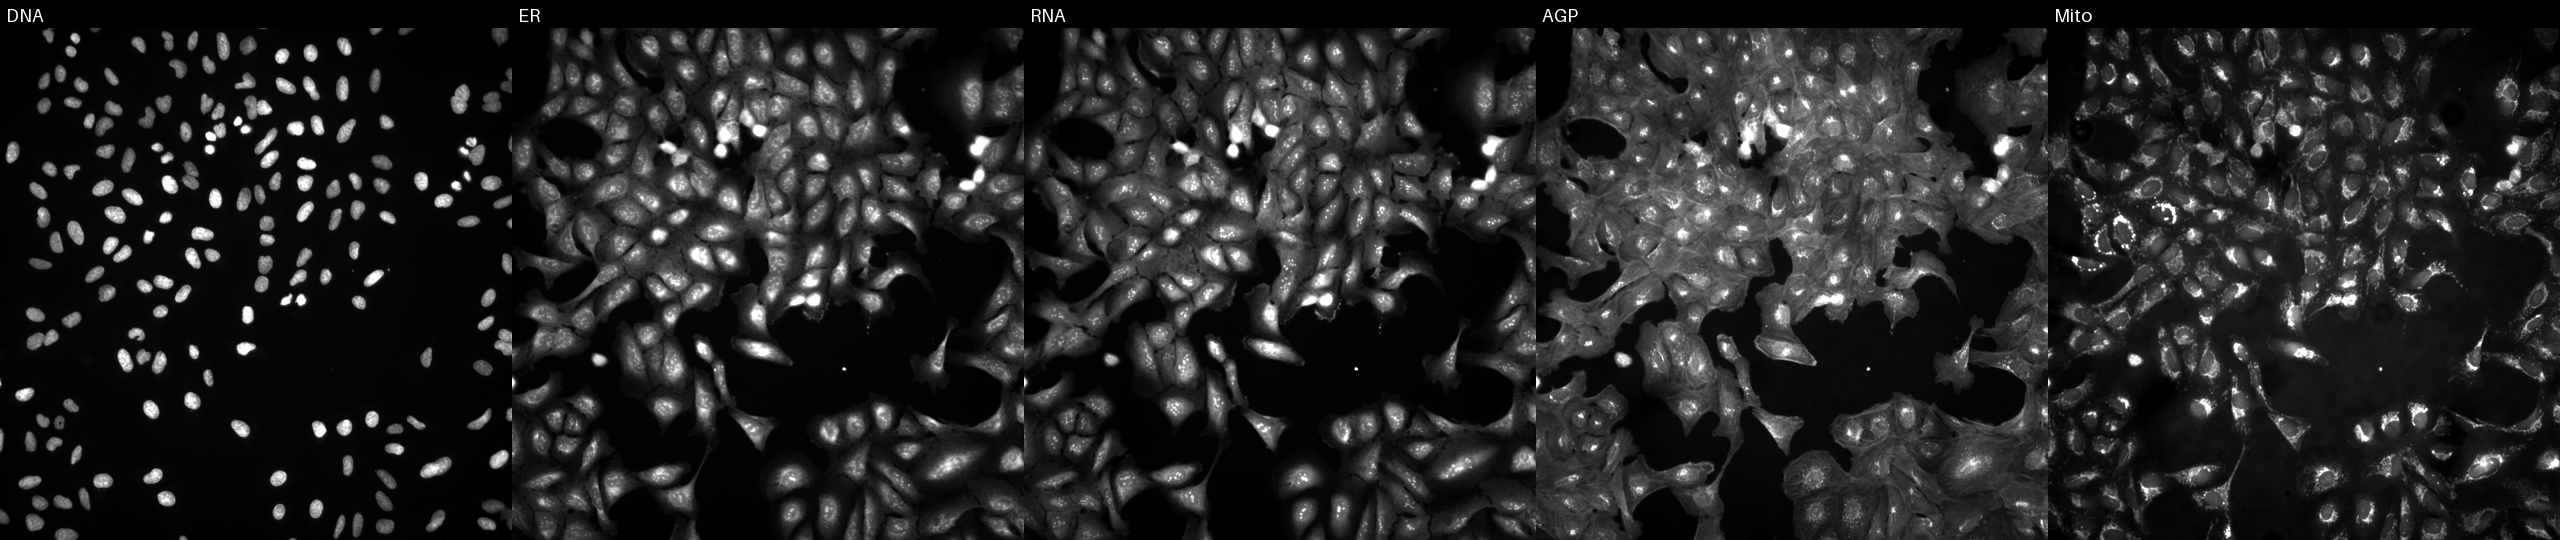
The five panels, left to right, show Hoechst 33342, concanavalin A, SYTO 14, phalloidin and WGA, MitoTracker. U2OS osteosarcoma cells in an empty control well (no perturbation). Cell Painting assay, JUMP-CP dataset. Source 4, plate BR00123946, well D24.